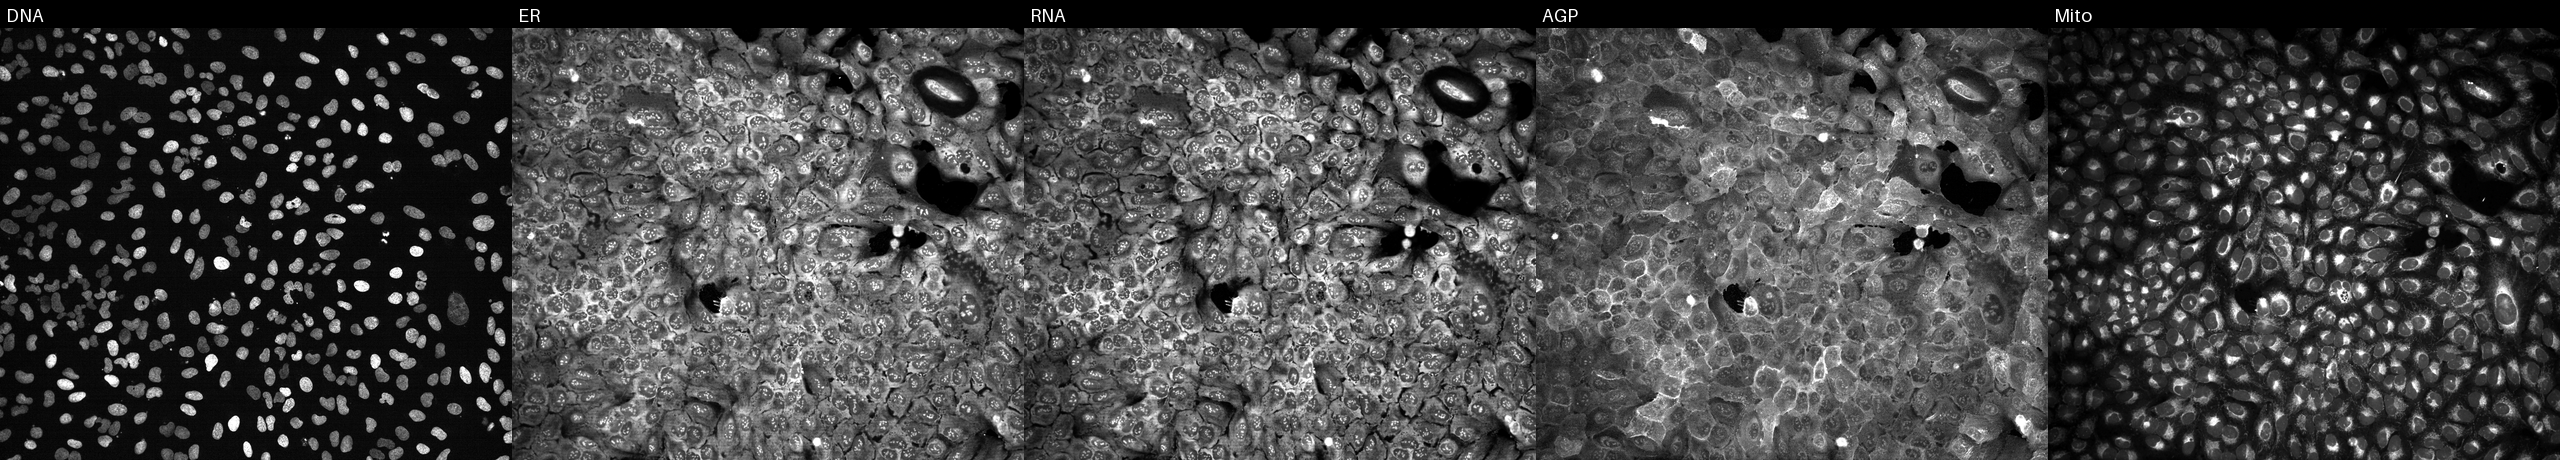
U2OS cells, Cell Painting assay, following CRISPR knockout of B4GAT1 (JUMP id JCP2022_800800). Channels (left→right): DNA, ER, RNA, AGP, and Mito. Each panel is percentile-stretched 16-bit fluorescence.